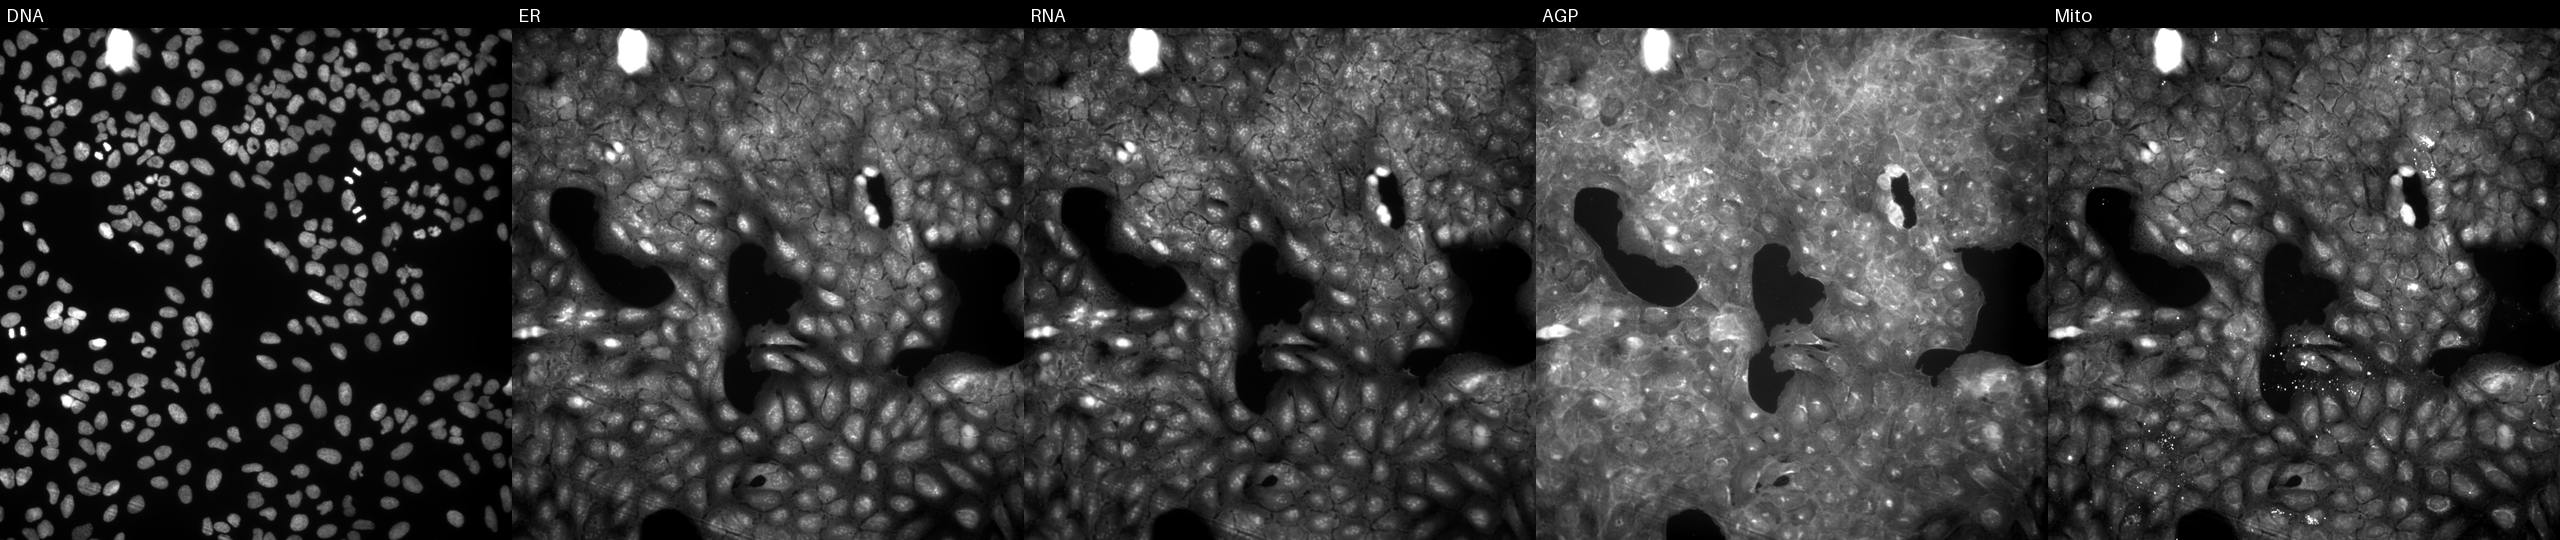
JUMP Cell Painting — COMPOUND plate. U2OS cells exposed to a small-molecule compound (InChIKey HMLNXHABJLZURU-UHFFFAOYSA-N) [SMILES: Cc1nc2sc(C(N)=O)c(N)c2c(C)c1CC(=O)c1ccccc1]. From left to right: Hoechst 33342, concanavalin A, SYTO 14, phalloidin and WGA, MitoTracker. Source 9, plate GR00003381, well O28.